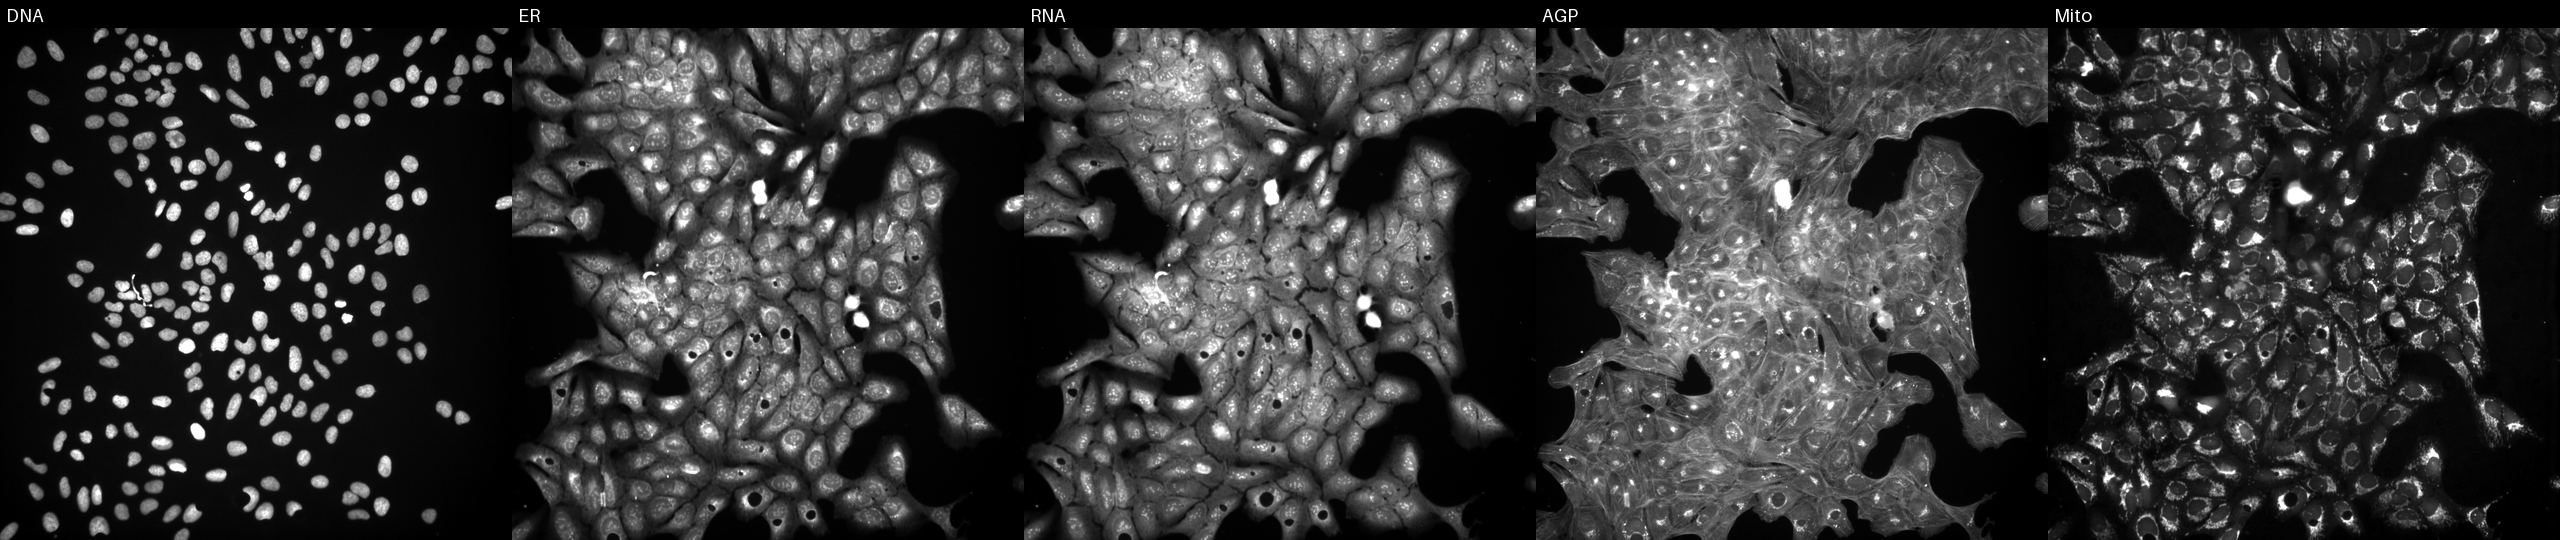
JUMP Cell Painting — TARGET2 plate. U2OS cells exposed to a small-molecule compound. The five panels, left to right, show DNA, ER, RNA, AGP, and Mito. Source 3, plate JCPQC053, well K15.